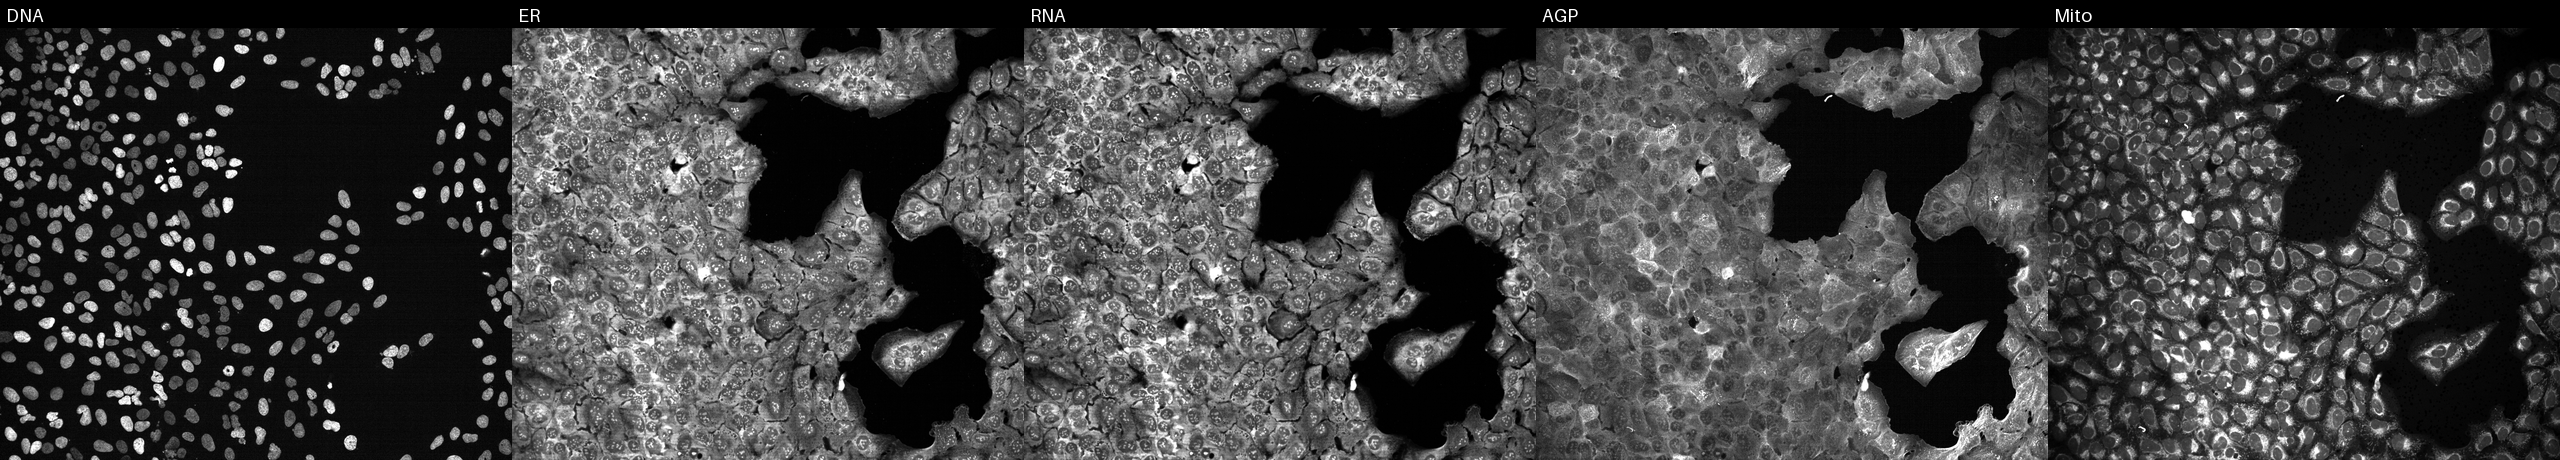
This image strip shows the five Cell Painting channels for a single field of U2OS cells with DNASE2B knocked out by CRISPR. Channels (left→right): DNA, ER, RNA, AGP, and Mito.